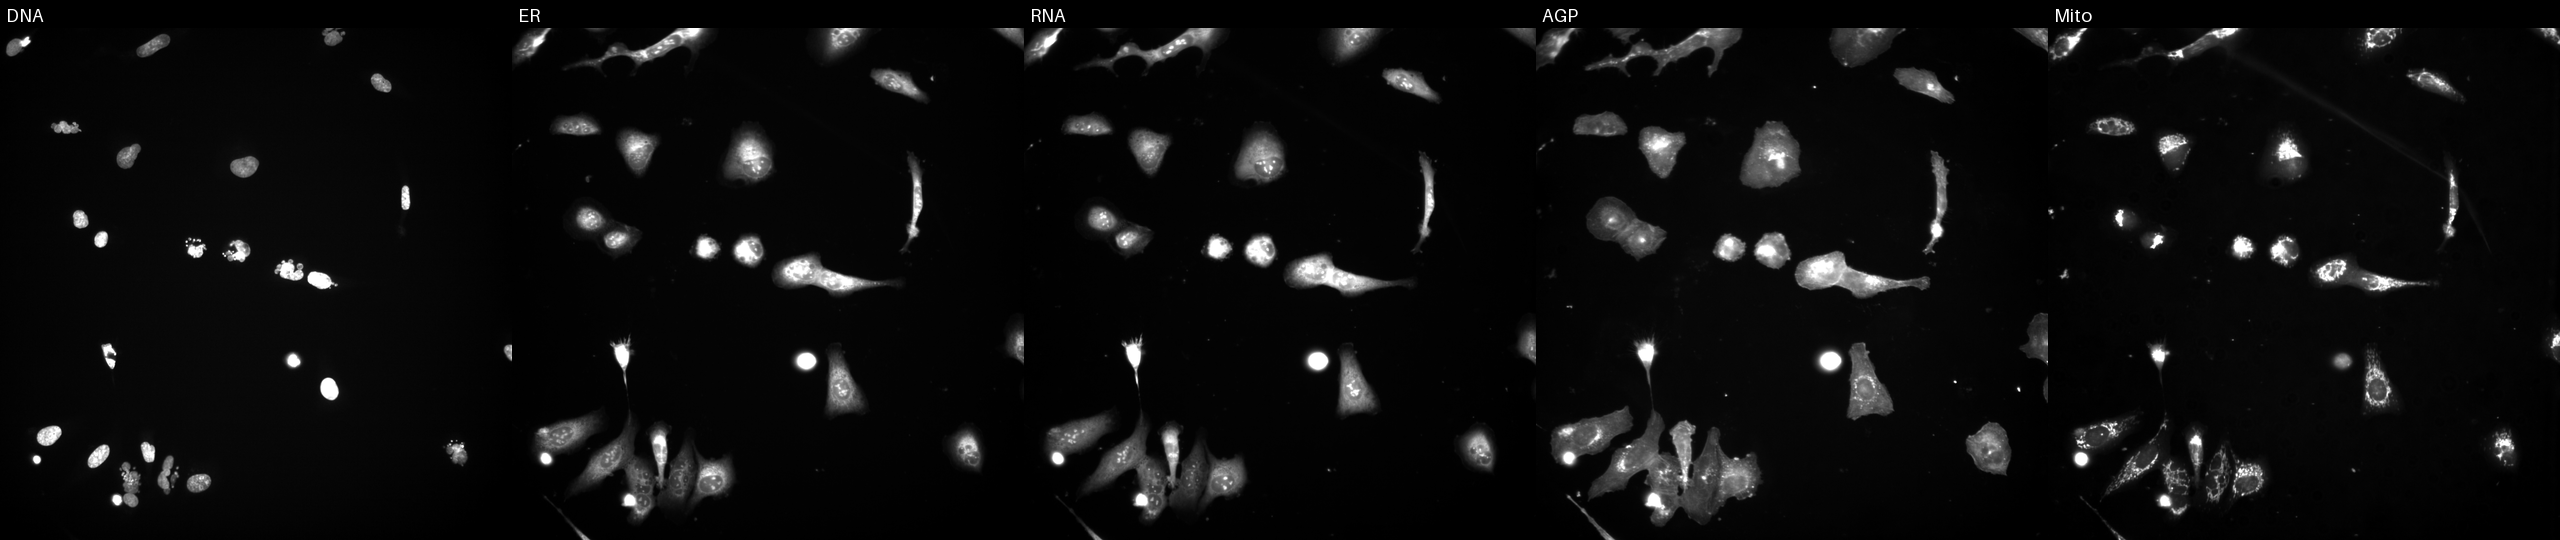
Five-channel Cell Painting image of U2OS cells perturbed with a small-molecule compound (InChIKey XQVVPGYIWAGRNI-UHFFFAOYSA-N). Channels (left→right): DNA (nuclei); ER (endoplasmic reticulum); RNA (nucleoli and cytoplasmic RNA); AGP (actin cytoskeleton, Golgi, and plasma membrane); Mito (mitochondria). Source 3, plate JCPQC052, well D07.